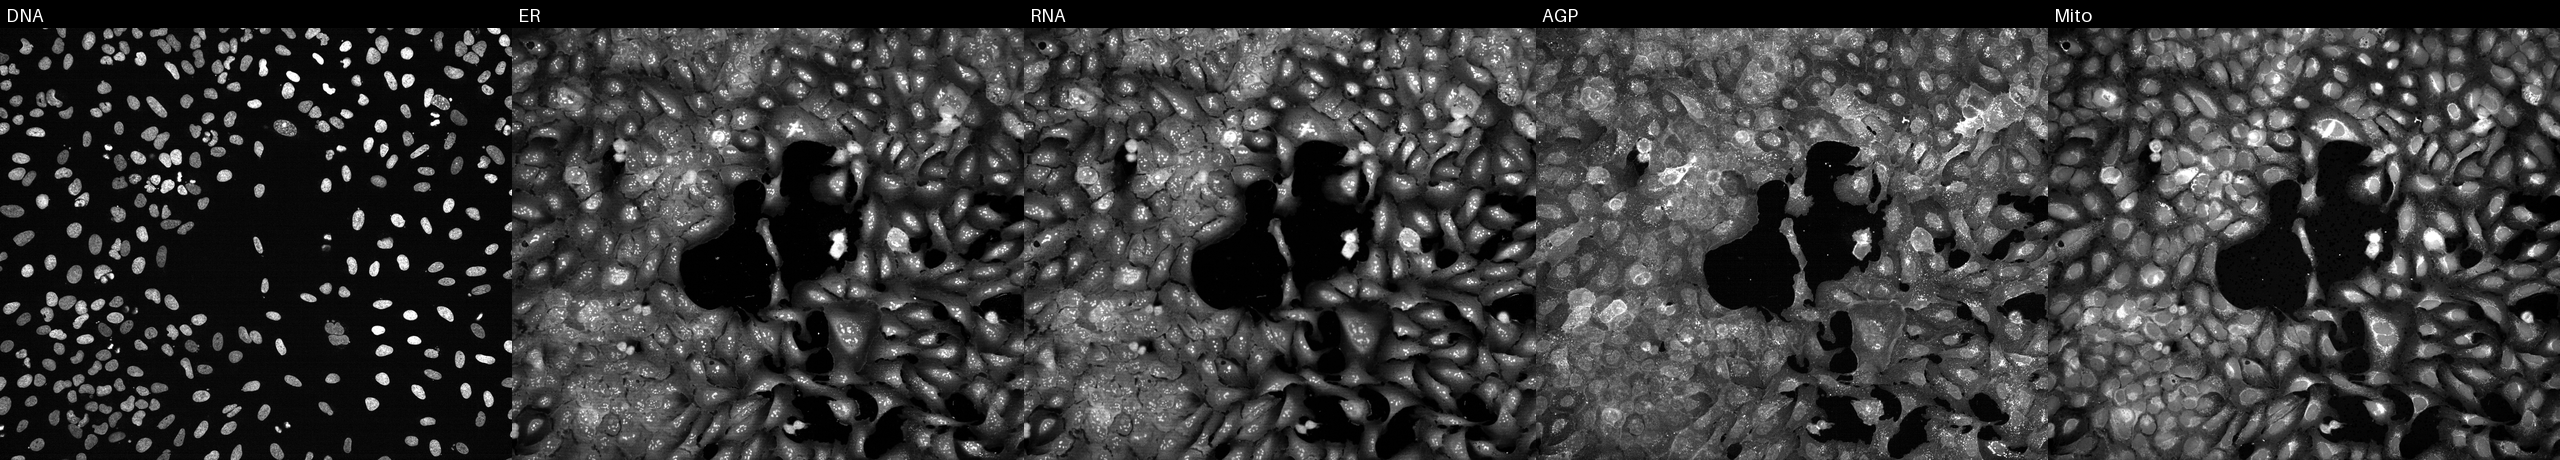
This image strip shows the five Cell Painting channels for a single field of U2OS cells following CRISPR knockout of SPR (JUMP id JCP2022_806749). Channels (left→right): Hoechst 33342, concanavalin A, SYTO 14, phalloidin and WGA, MitoTracker.